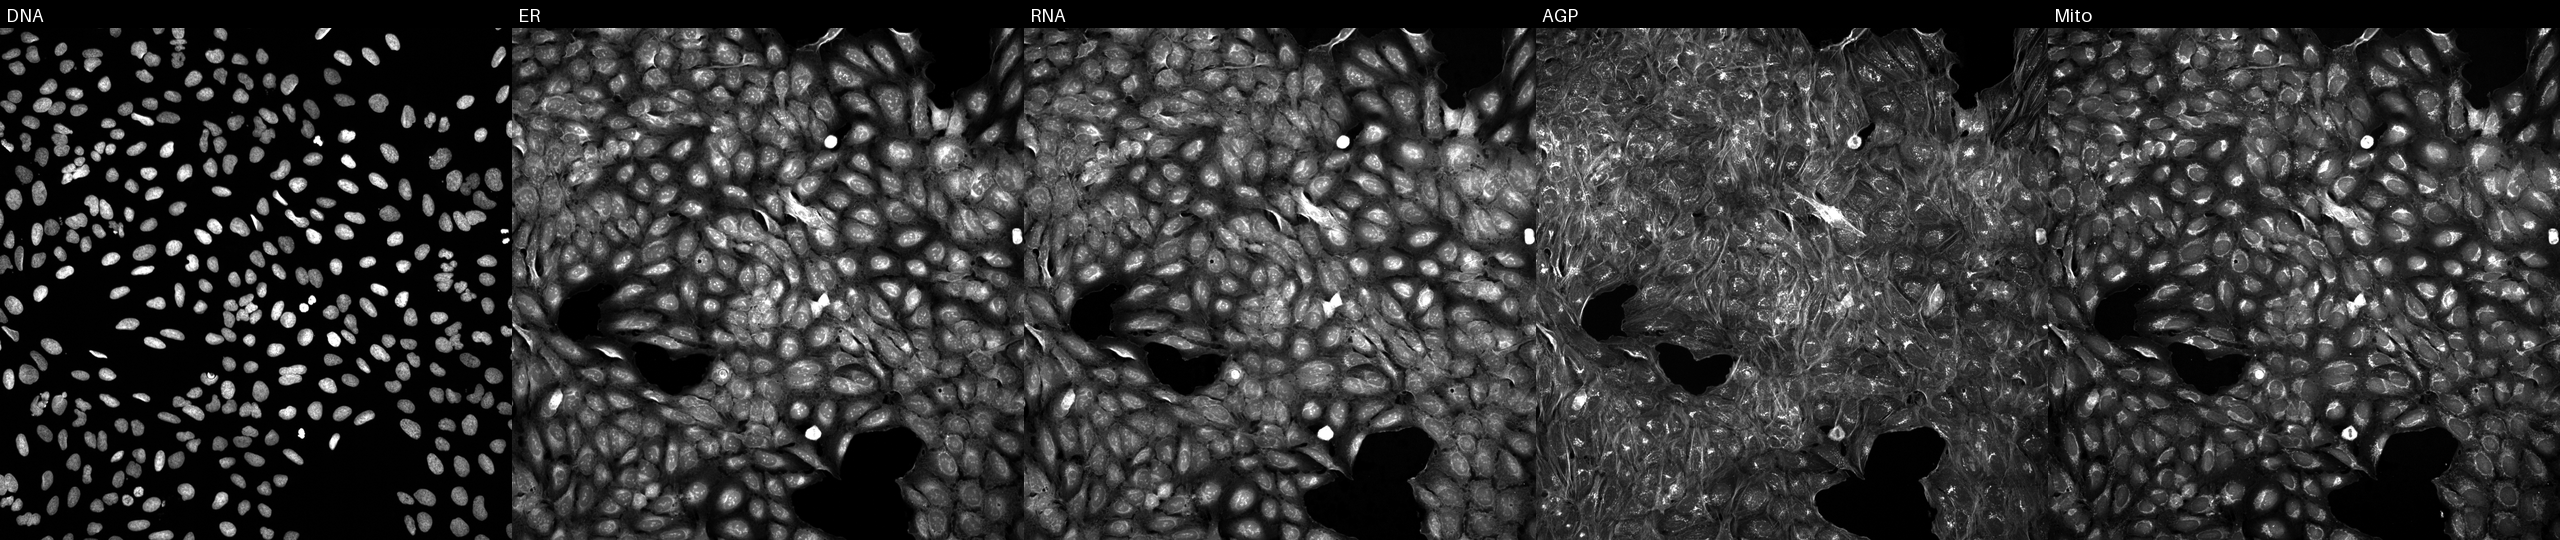
Five-channel Cell Painting image of U2OS cells perturbed with a small-molecule compound (InChIKey MDPMOGZALXDGGH-UHFFFAOYSA-N) (JUMP id JCP2022_053451). From left to right: DNA (nuclei); ER (endoplasmic reticulum); RNA (nucleoli and cytoplasmic RNA); AGP (actin cytoskeleton, Golgi, and plasma membrane); Mito (mitochondria).